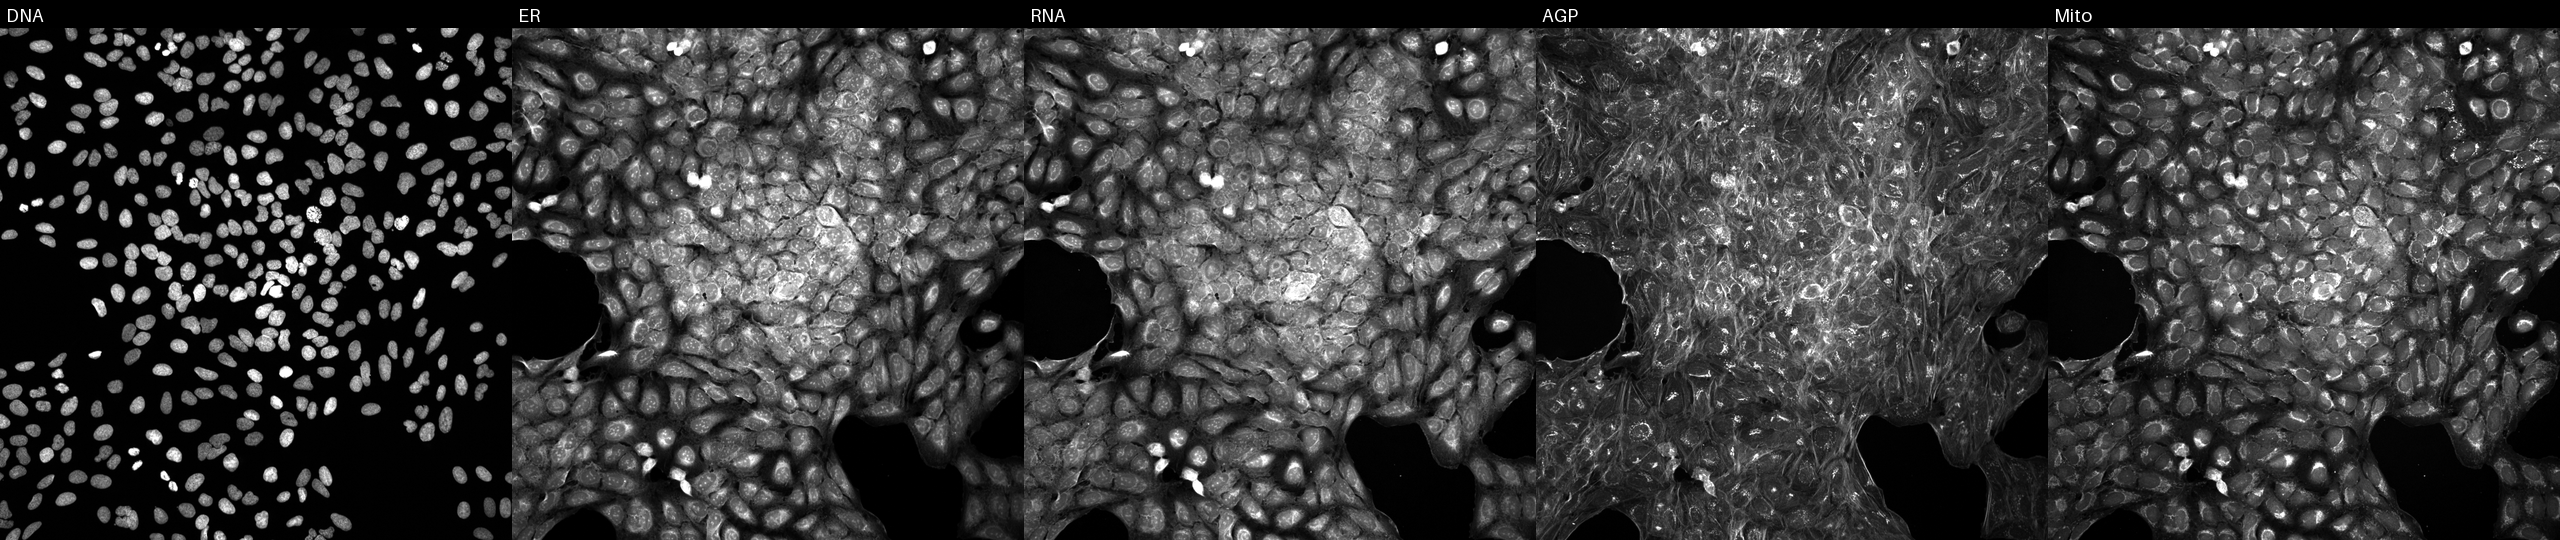
Five-channel Cell Painting image of U2OS cells perturbed with a small-molecule compound (JUMP id JCP2022_087768). Channels (left→right): DNA (nuclei); ER (endoplasmic reticulum); RNA (nucleoli and cytoplasmic RNA); AGP (actin cytoskeleton, Golgi, and plasma membrane); Mito (mitochondria).